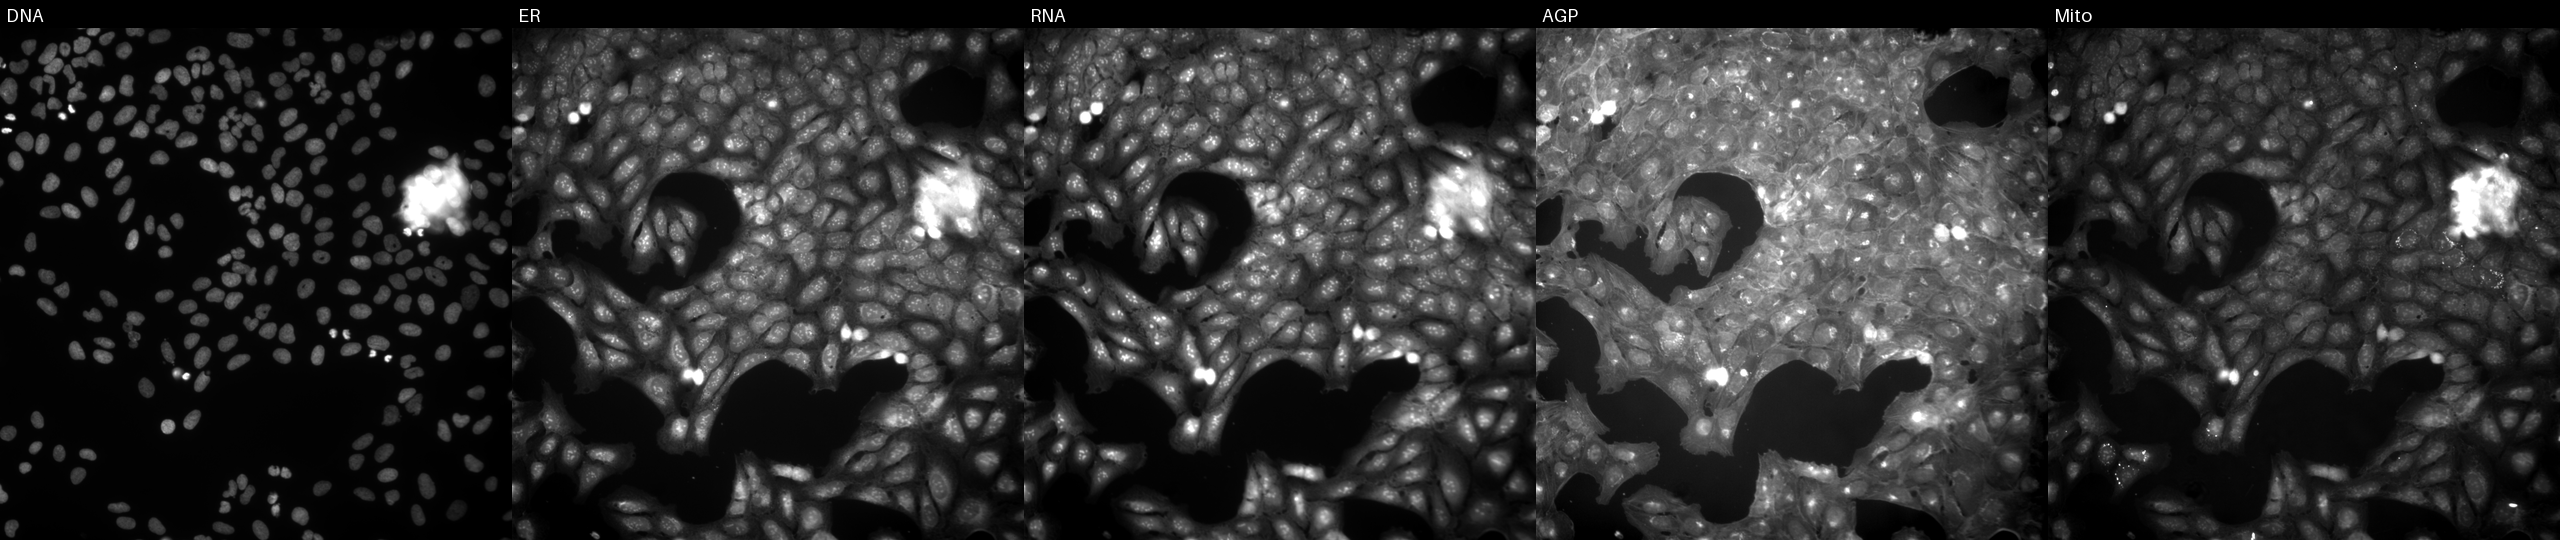
JUMP Cell Painting — COMPOUND plate. U2OS cells perturbed with a small-molecule compound (InChIKey FFYJZDYSOUIIGH-UHFFFAOYSA-N). Panels show, left to right, Hoechst 33342, concanavalin A, SYTO 14, phalloidin and WGA, MitoTracker.